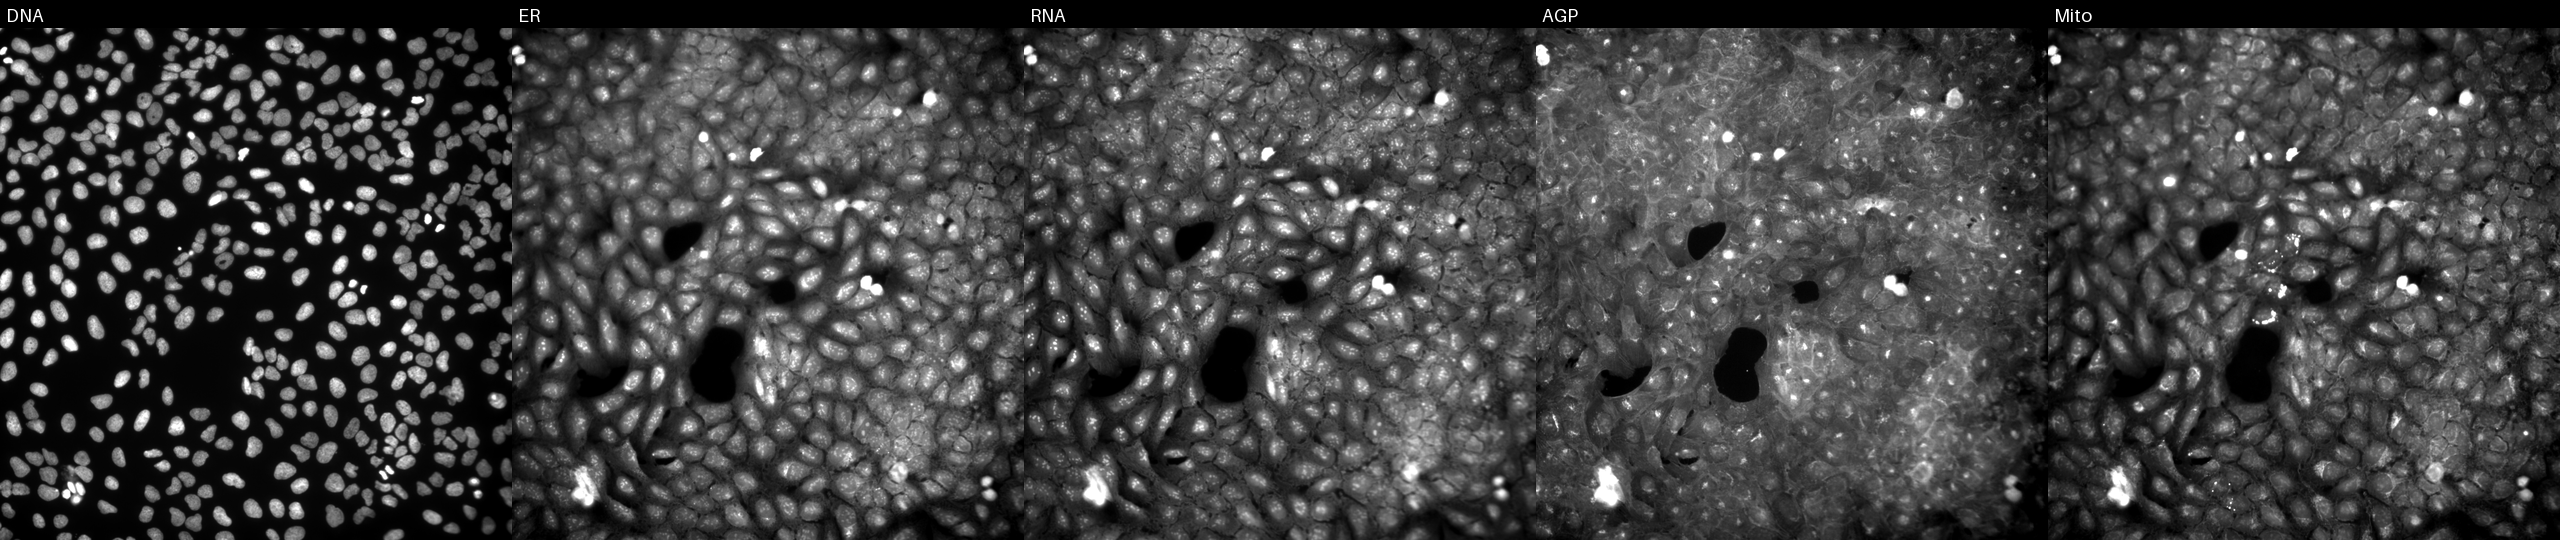
U2OS cells, Cell Painting assay, treated with a small-molecule compound (InChIKey LHEWNKDKPFYSHV-UHFFFAOYSA-N). Panels show, left to right, DNA (nuclei); ER (endoplasmic reticulum); RNA (nucleoli and cytoplasmic RNA); AGP (actin cytoskeleton, Golgi, and plasma membrane); Mito (mitochondria). Each panel is percentile-stretched 16-bit fluorescence.